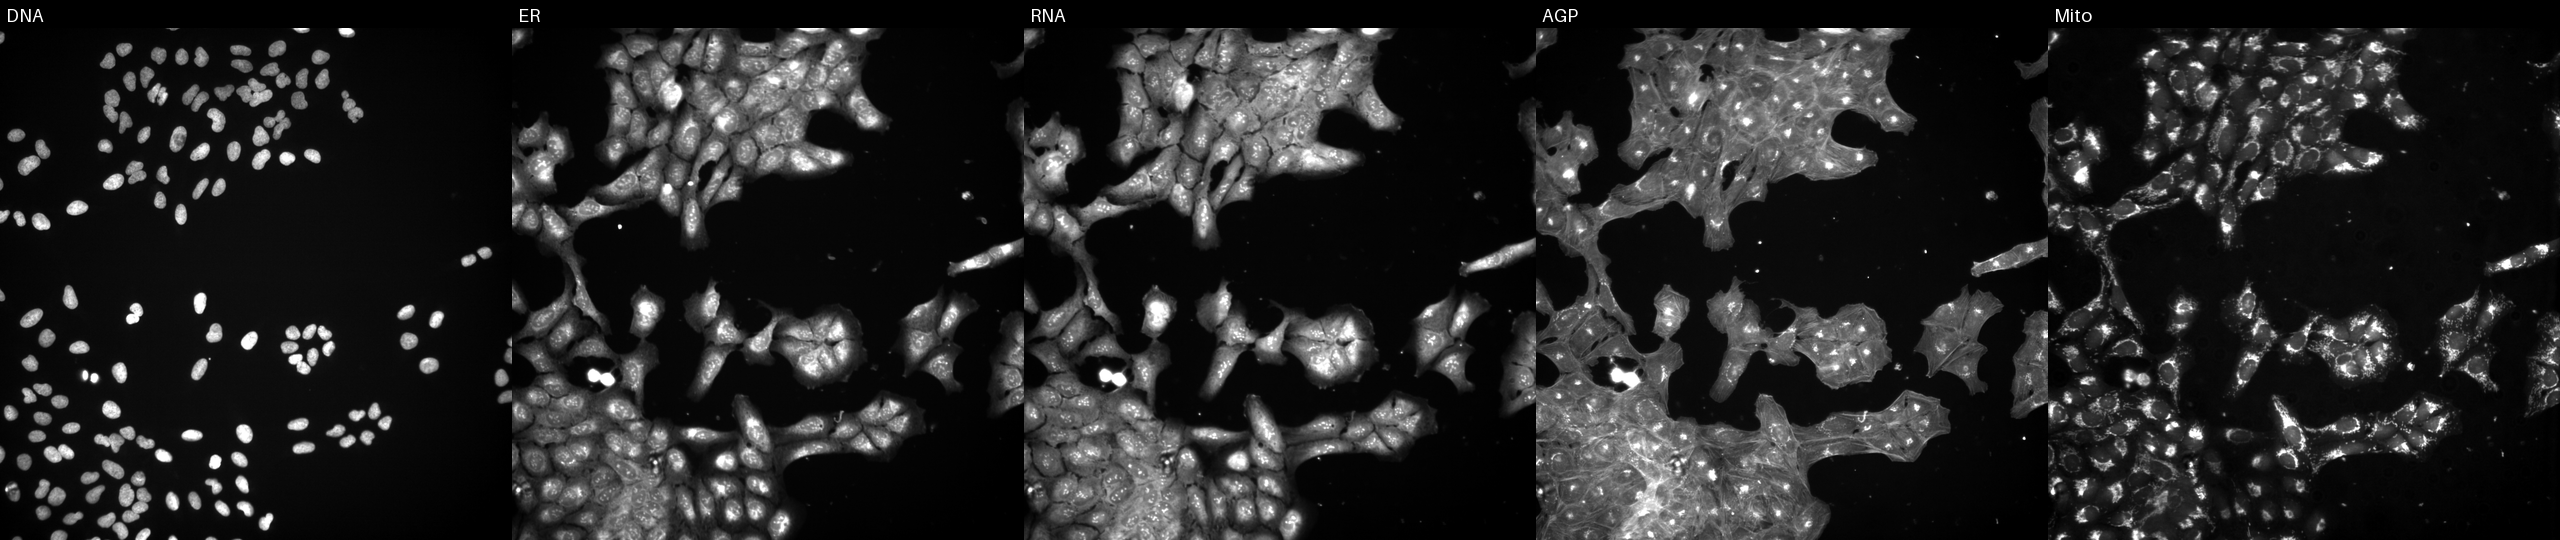
High-content fluorescence microscopy (Cell Painting). Cell line: U2OS. Perturbation: treated with a small-molecule compound (JUMP id JCP2022_033272). The five panels, left to right, show DNA, ER, RNA, AGP, and Mito.